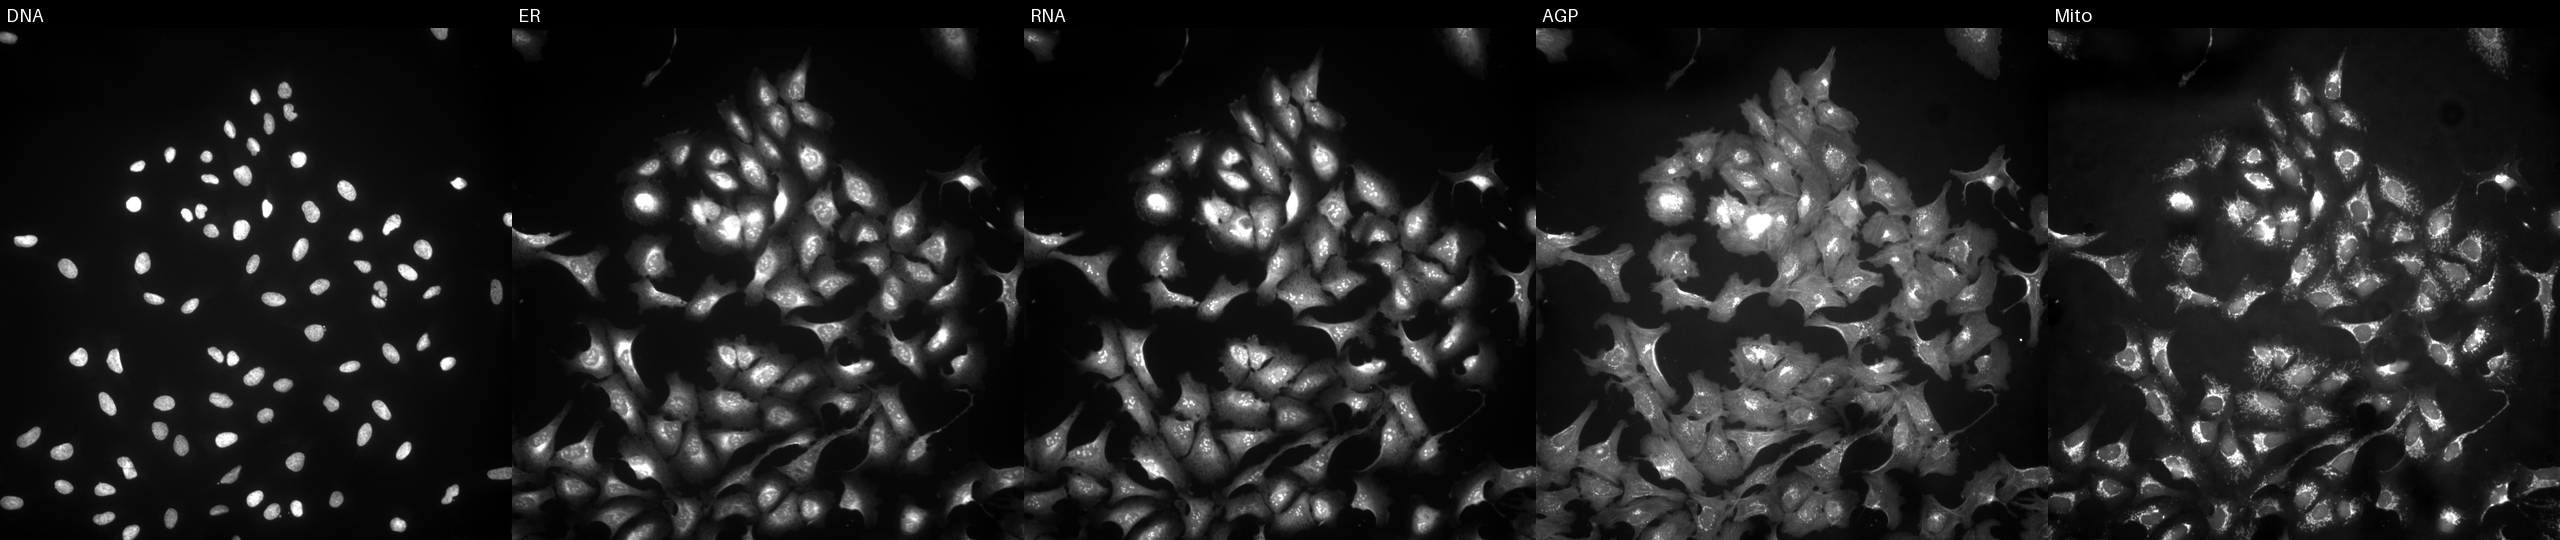
The five panels, left to right, show DNA, ER, RNA, AGP, and Mito. U2OS osteosarcoma cells overexpressing ST6GALNAC1 via ORF transduction. Cell Painting assay, JUMP-CP dataset. Source 4, plate BR00123506, well P11.